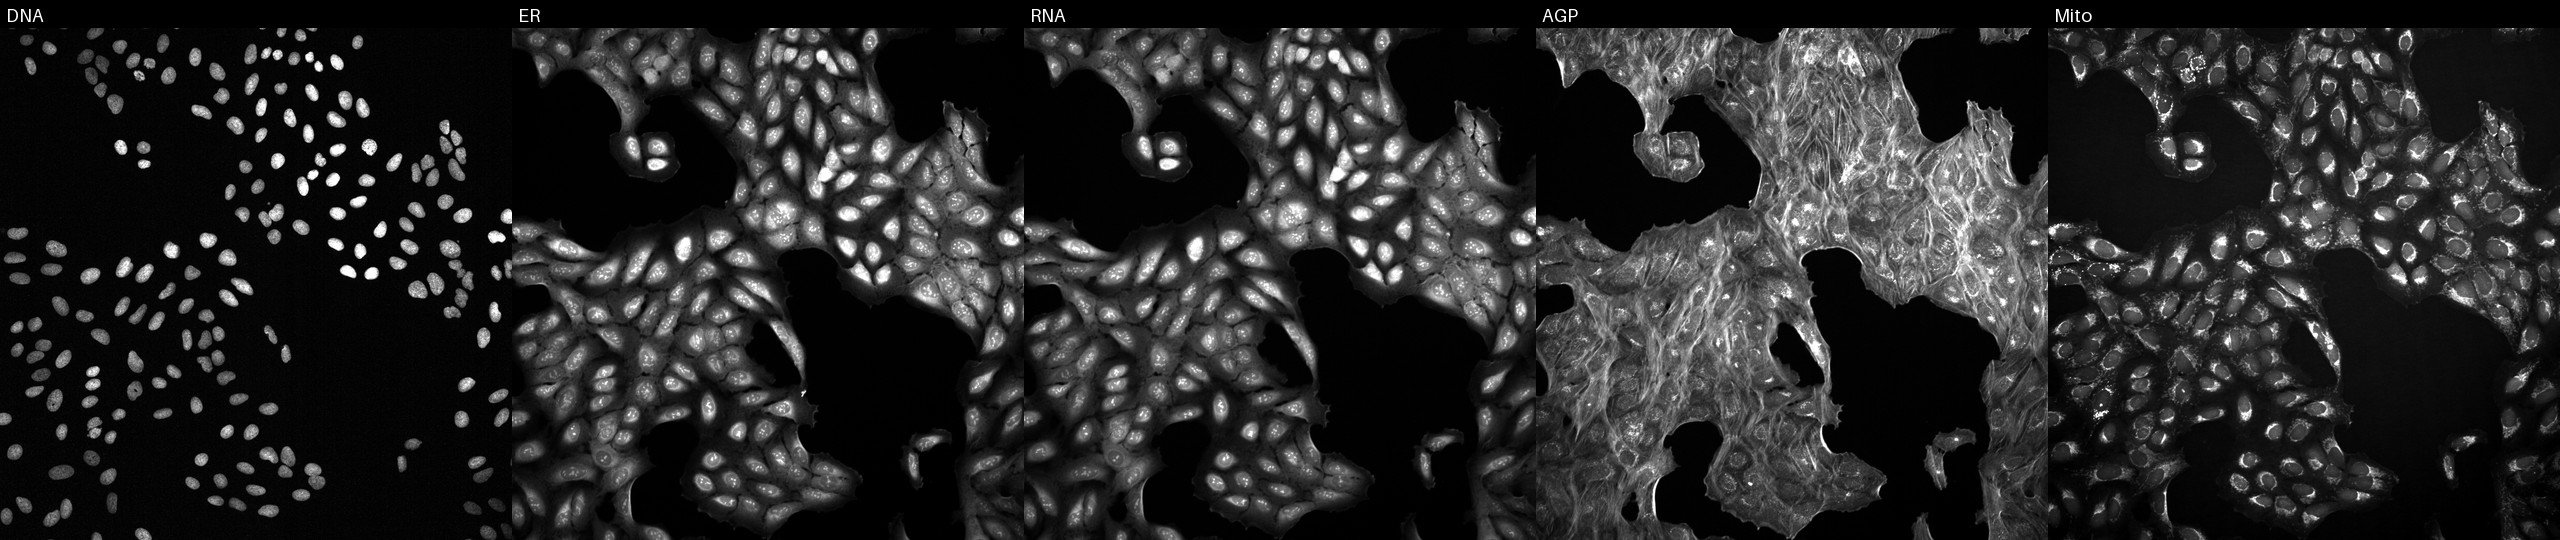
U2OS cells, Cell Painting assay, exposed to a small-molecule compound (InChIKey HWMFKHQUOUFIRP-UHFFFAOYSA-N) [SMILES: Cc1ccccc1Nc1c(-c2cccnc2)nc2ccc(Cl)cn12] (JUMP id JCP2022_033042). Panels show, left to right, DNA, ER, RNA, AGP, and Mito. Each panel is percentile-stretched 16-bit fluorescence. Source 2, plate 1053601756, well C09.